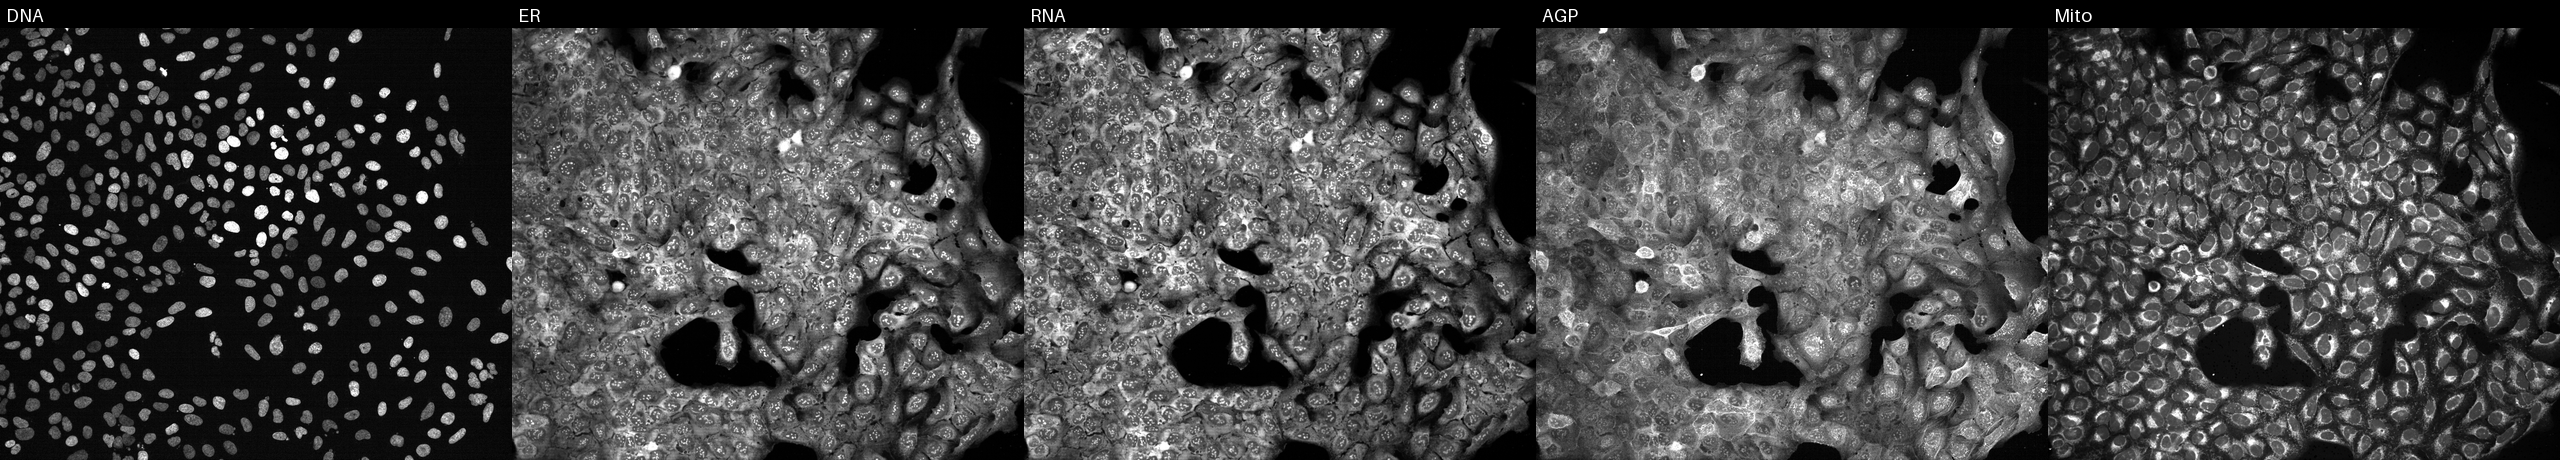
Five-channel Cell Painting image of U2OS cells following CRISPR knockout of RPN1. Channels (left→right): DNA (nuclei); ER (endoplasmic reticulum); RNA (nucleoli and cytoplasmic RNA); AGP (actin cytoskeleton, Golgi, and plasma membrane); Mito (mitochondria). Source 13, plate CP-CC9-R4-04, well G12.